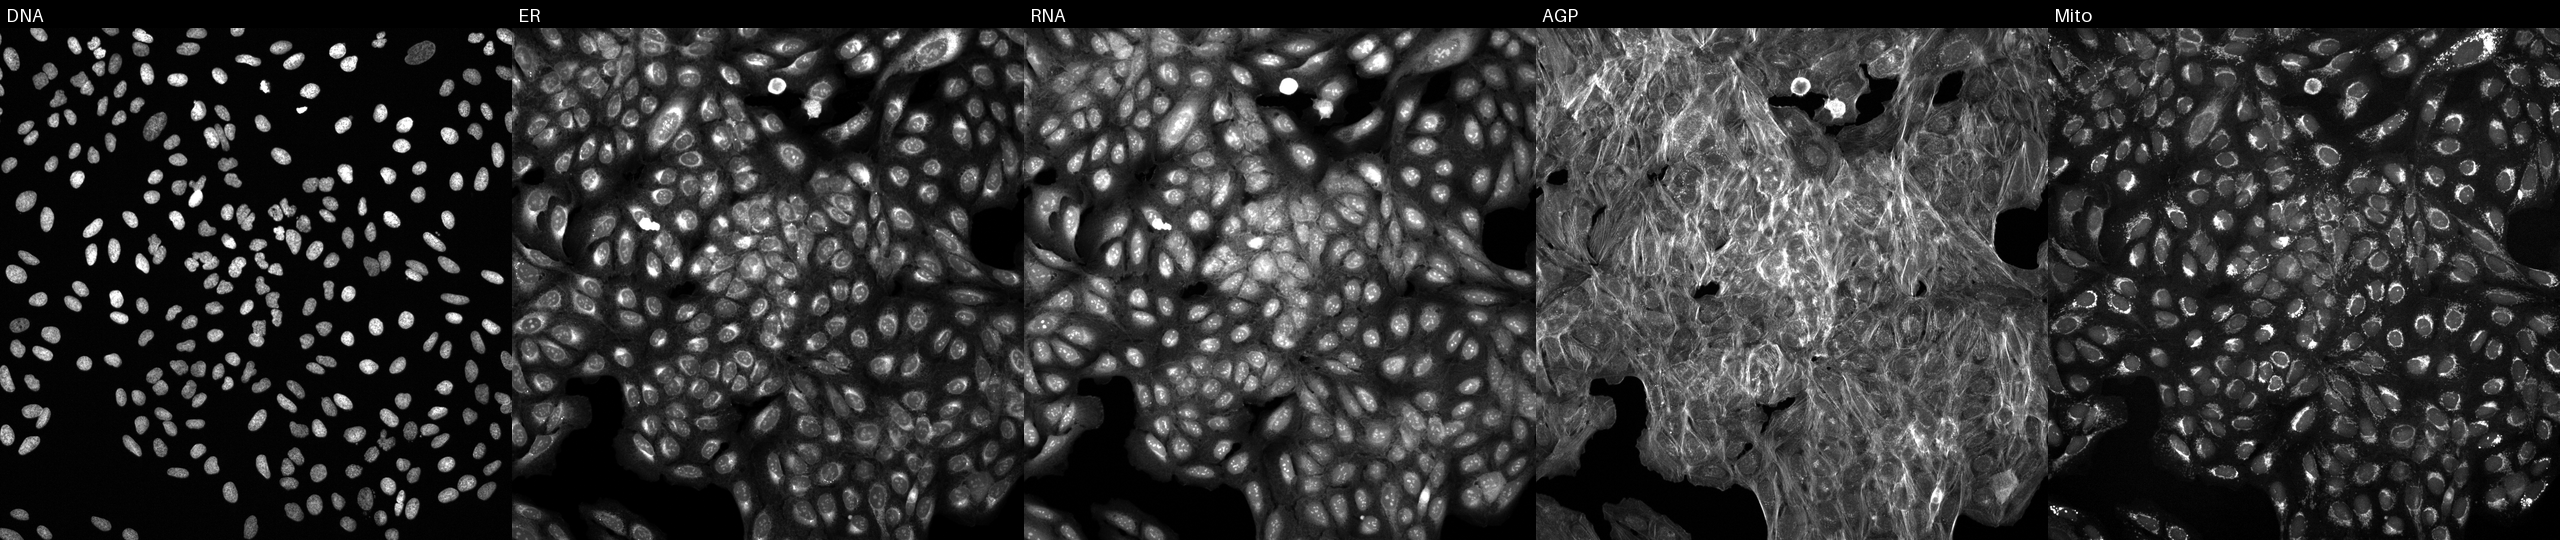
U2OS cells, Cell Painting assay, exposed to a small-molecule compound (JUMP id JCP2022_093678). Panels show, left to right, Hoechst 33342, concanavalin A, SYTO 14, phalloidin and WGA, MitoTracker. Each panel is percentile-stretched 16-bit fluorescence. Source 6, plate 110000293081, well C21.